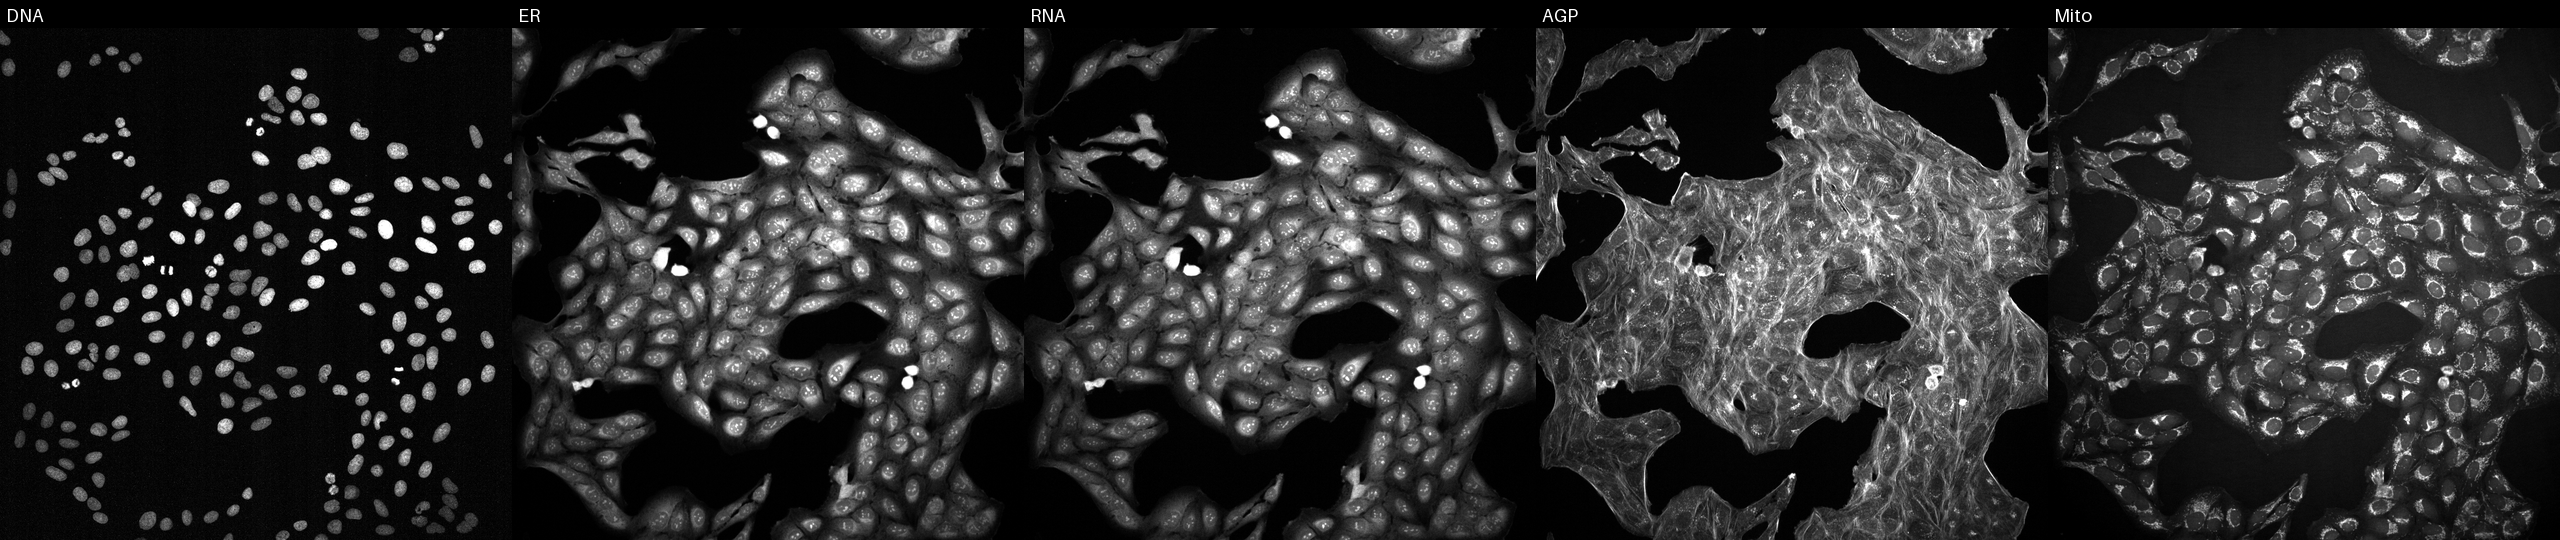
Five-channel Cell Painting image of U2OS cells exposed to a small-molecule compound (InChIKey HSUGRBWQSSZJOP-UHFFFAOYSA-N) (JUMP id JCP2022_032357). The five panels, left to right, show DNA (nuclei); ER (endoplasmic reticulum); RNA (nucleoli and cytoplasmic RNA); AGP (actin cytoskeleton, Golgi, and plasma membrane); Mito (mitochondria).